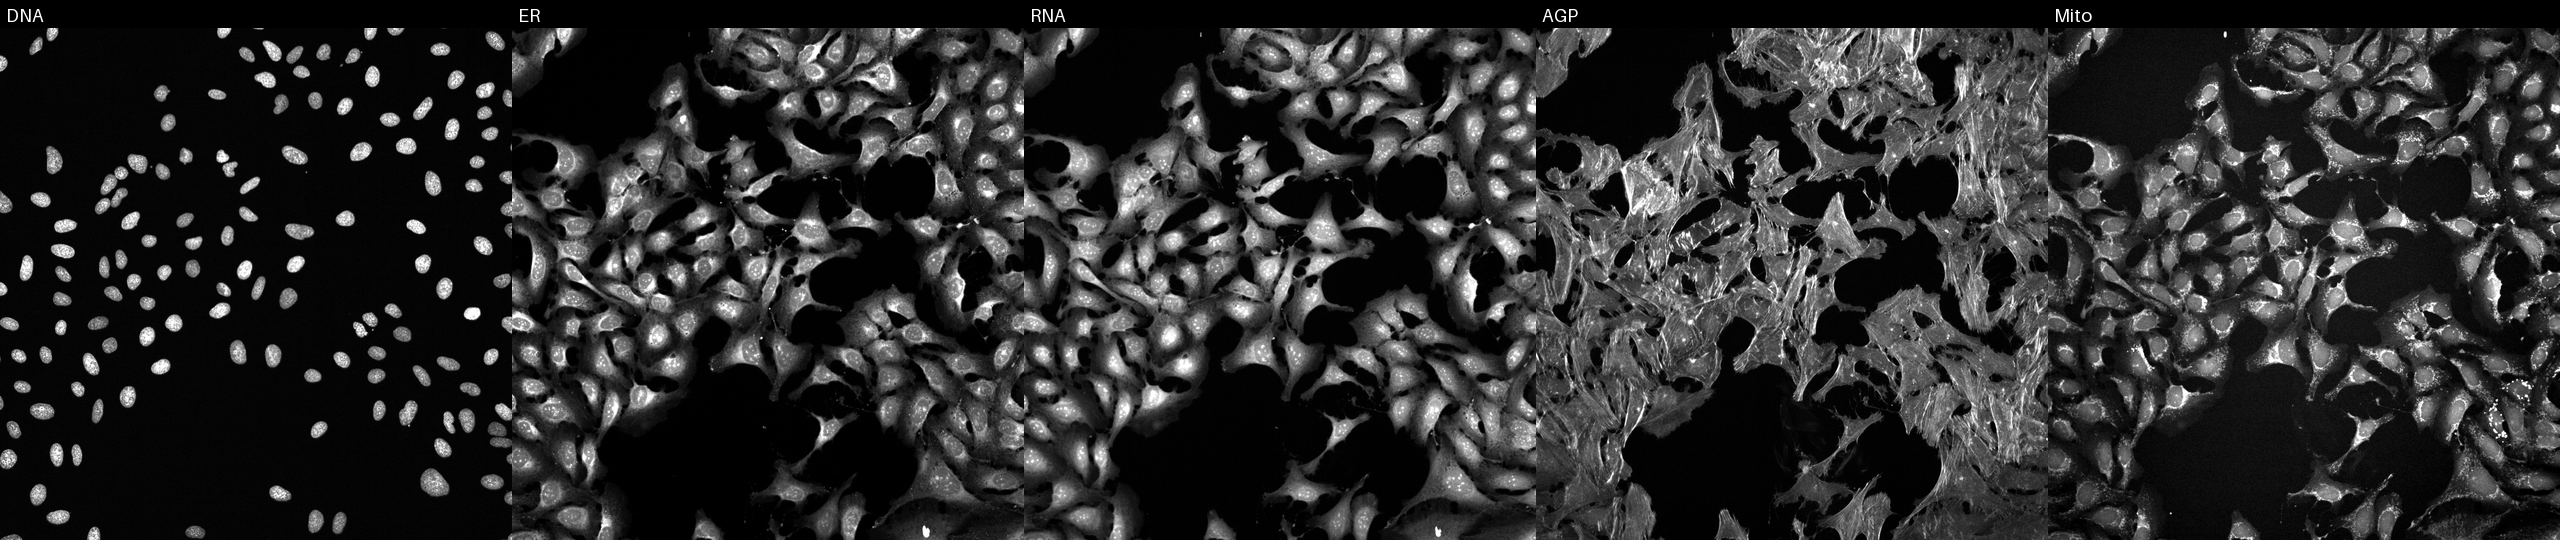
U2OS cells, Cell Painting assay, treated with FK-866 (positive-control compound) (JUMP id JCP2022_046054). Panels show, left to right, DNA (nuclei); ER (endoplasmic reticulum); RNA (nucleoli and cytoplasmic RNA); AGP (actin cytoskeleton, Golgi, and plasma membrane); Mito (mitochondria). Each panel is percentile-stretched 16-bit fluorescence.